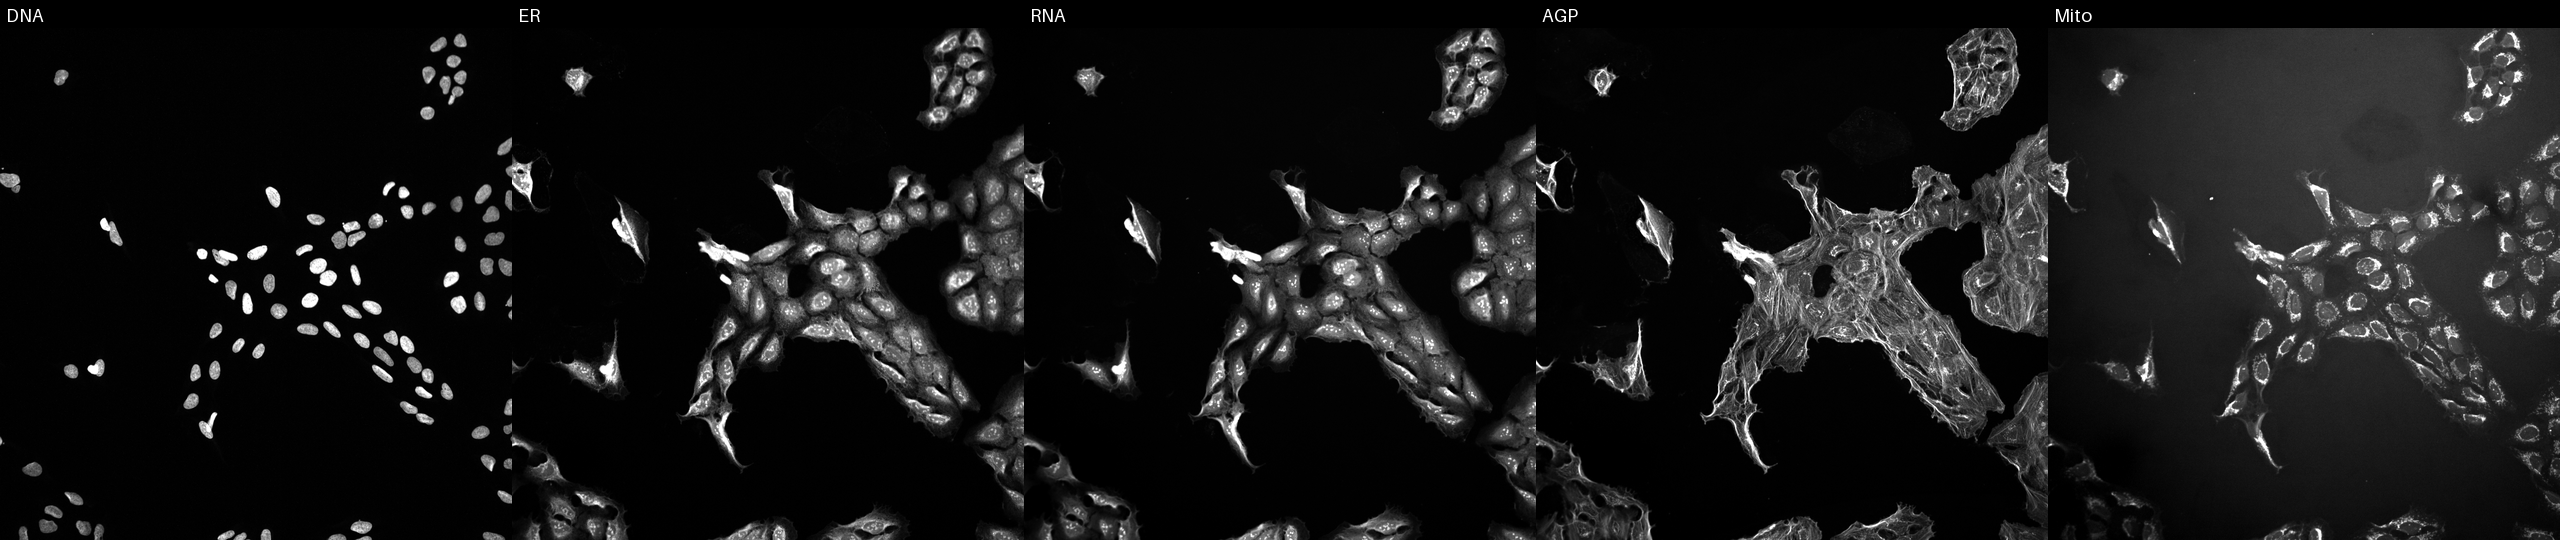
U2OS cells, Cell Painting assay, exposed to a small-molecule compound (InChIKey GYYRMJMXXLJZAB-UHFFFAOYSA-N) [SMILES: CC(C)Oc1ccc(Cc2ccc(NC3=NCCN3)cc2)cc1] (JUMP id JCP2022_028645). Channels (left→right): Hoechst 33342, concanavalin A, SYTO 14, phalloidin and WGA, MitoTracker. Each panel is percentile-stretched 16-bit fluorescence.